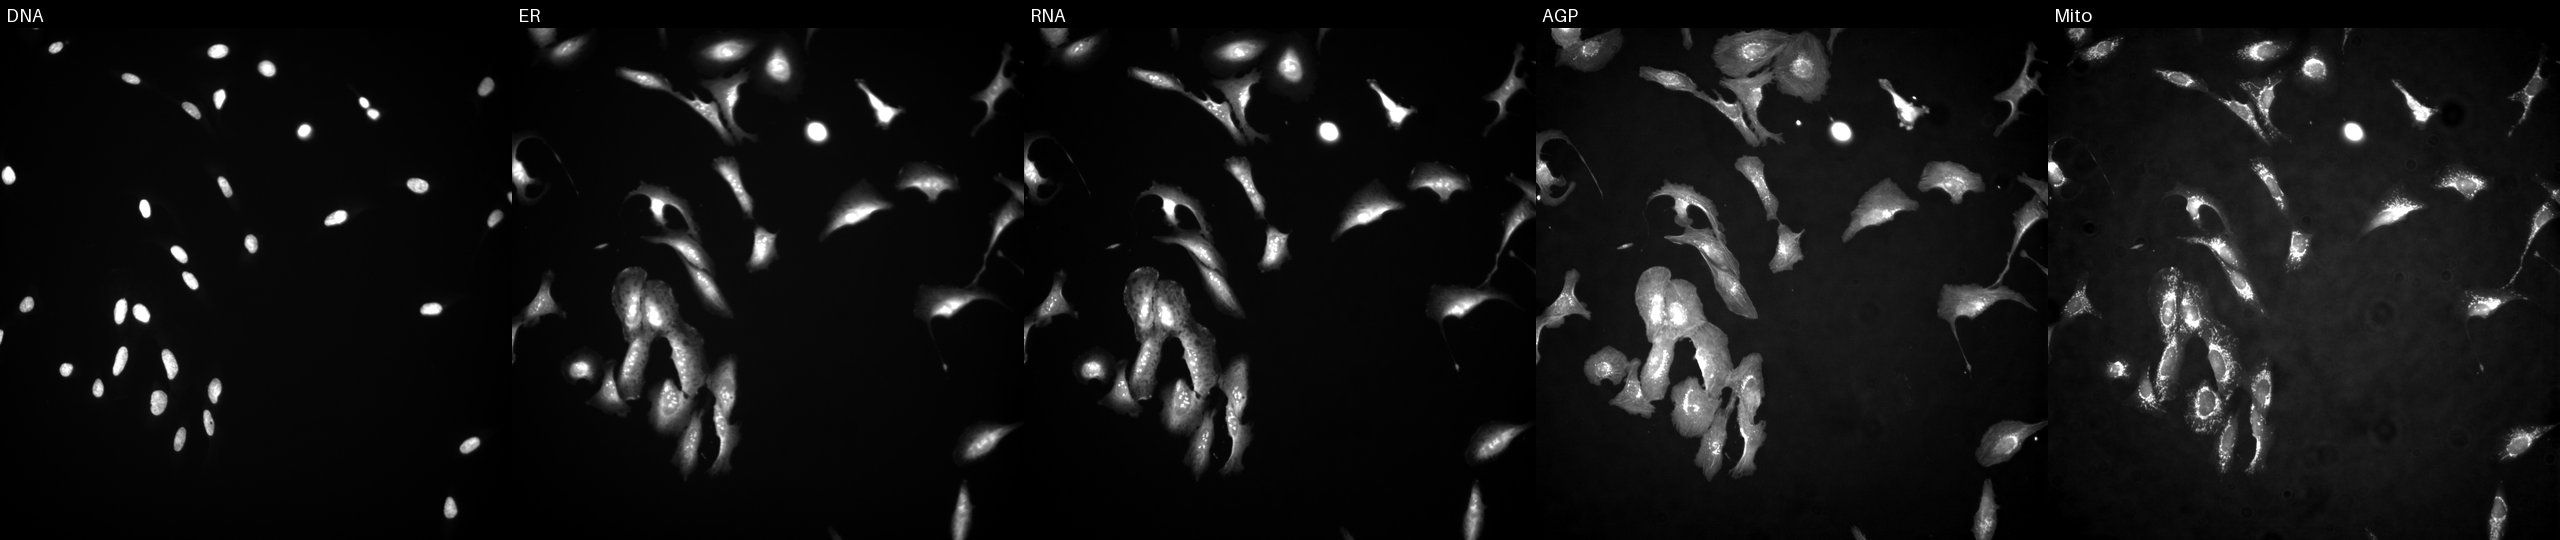
High-content fluorescence microscopy (Cell Painting). Cell line: U2OS. Perturbation: with CTBP2 overexpressed (ORF). The five panels, left to right, show DNA, ER, RNA, AGP, and Mito.